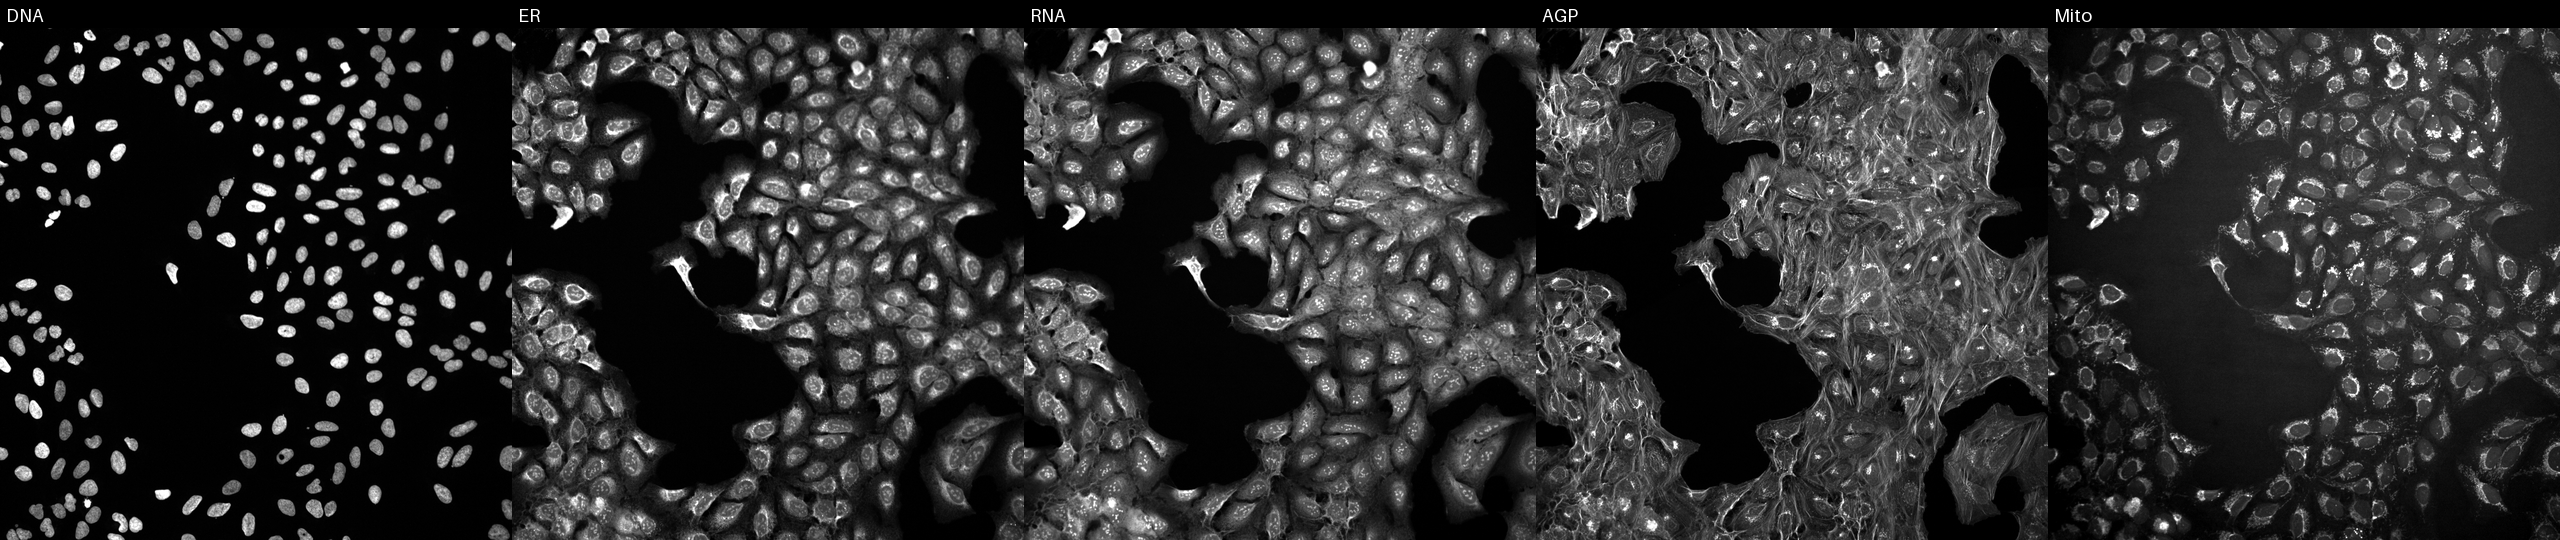
This image strip shows the five Cell Painting channels for a single field of U2OS cells in an empty control well (no perturbation). From left to right: DNA, ER, RNA, AGP, and Mito. Source 10, plate Dest210531-152324, well D14.